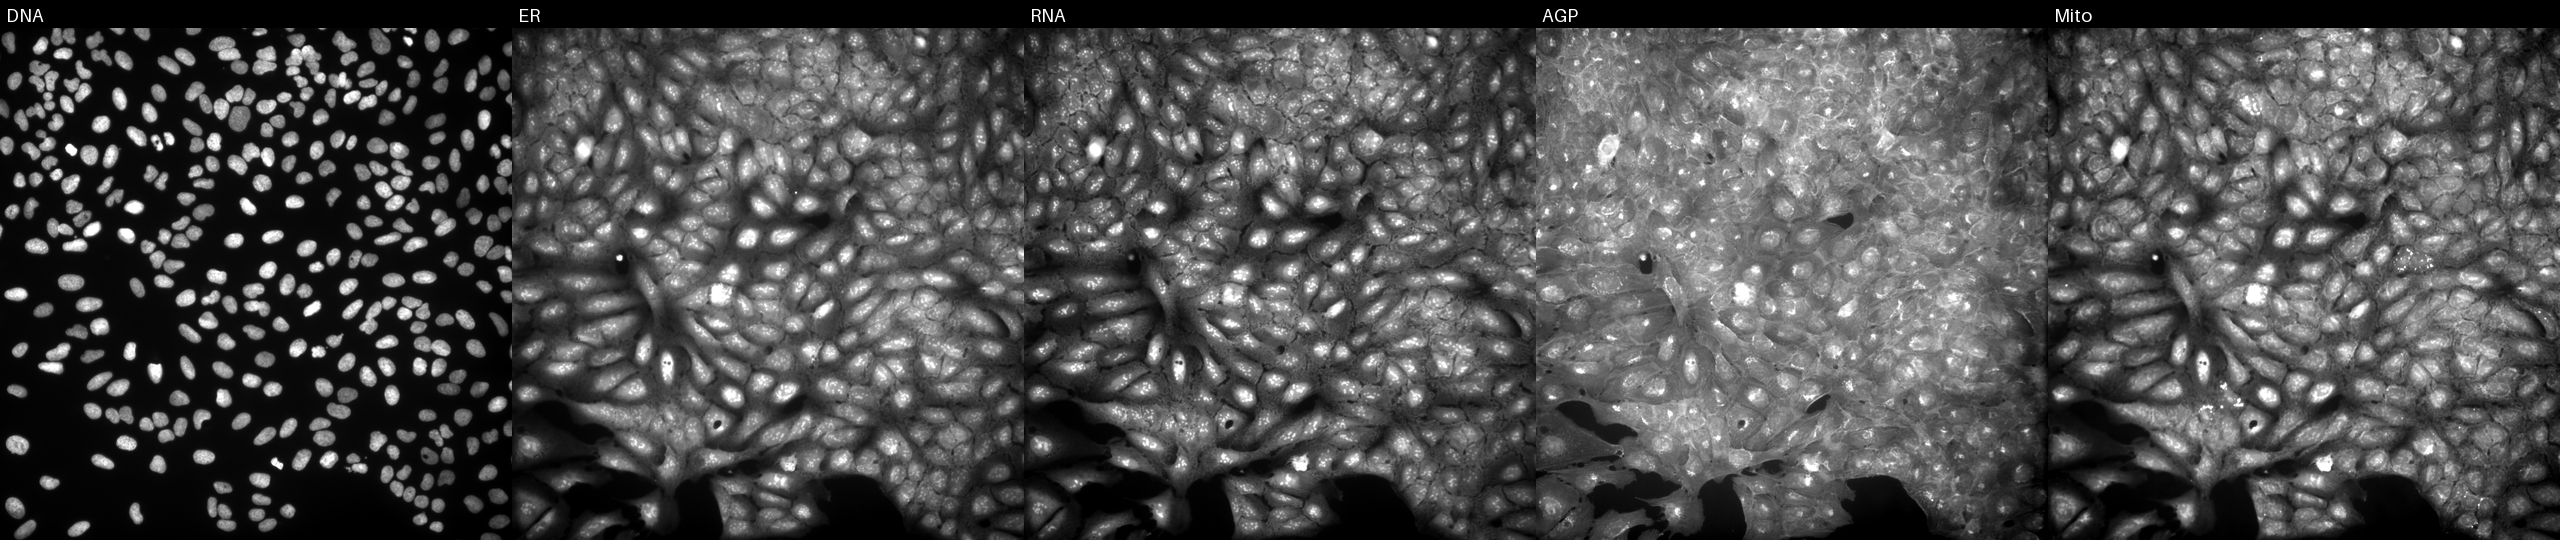
U2OS cells, Cell Painting assay, treated with a small-molecule compound (JUMP id JCP2022_089765). Channels (left→right): DNA (nuclei); ER (endoplasmic reticulum); RNA (nucleoli and cytoplasmic RNA); AGP (actin cytoskeleton, Golgi, and plasma membrane); Mito (mitochondria). Each panel is percentile-stretched 16-bit fluorescence. Source 9, plate GR00003381, well D35.